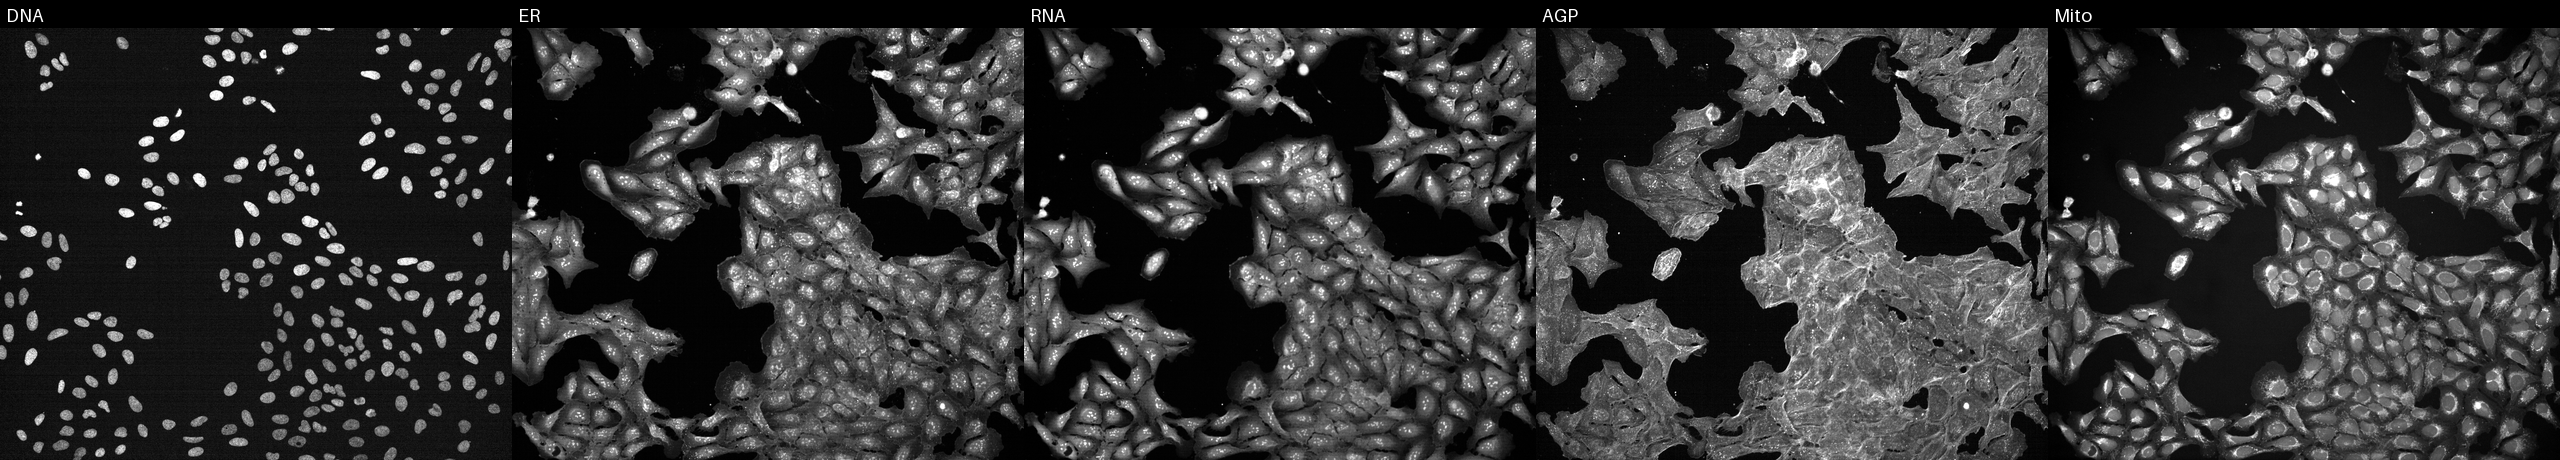
U2OS cells, Cell Painting assay, exposed to a small-molecule compound (JUMP id JCP2022_093047). Panels show, left to right, Hoechst 33342, concanavalin A, SYTO 14, phalloidin and WGA, MitoTracker. Each panel is percentile-stretched 16-bit fluorescence. Source 7, plate CP2-SC1-25, well N24.